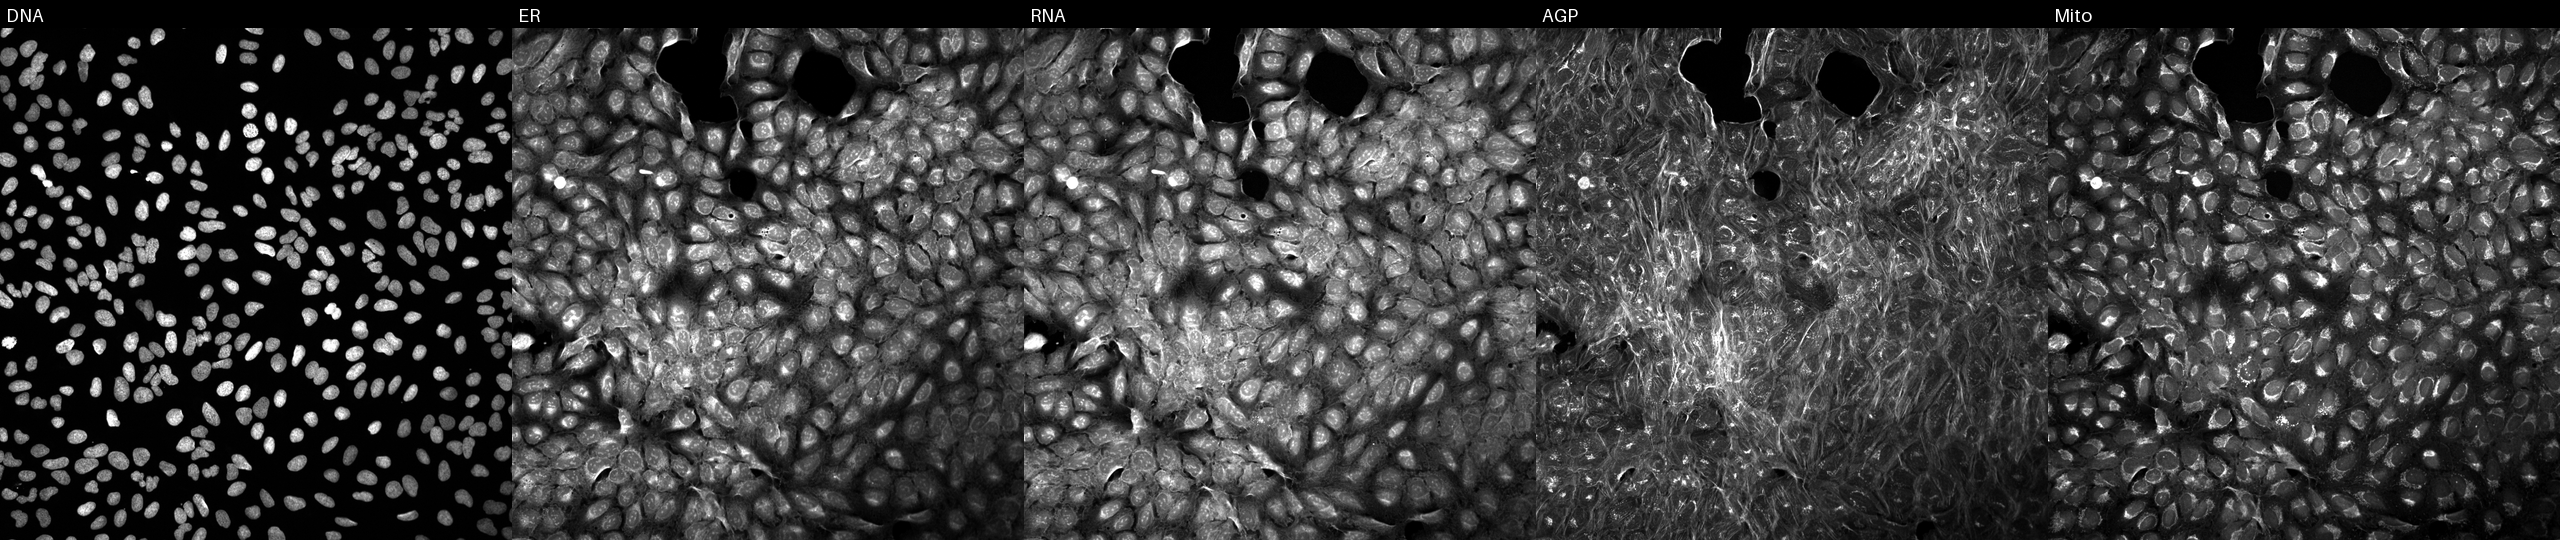
Panels show, left to right, DNA, ER, RNA, AGP, and Mito. U2OS osteosarcoma cells exposed to DMSO alone as a negative control (JUMP id JCP2022_033924). Cell Painting assay, JUMP-CP dataset.